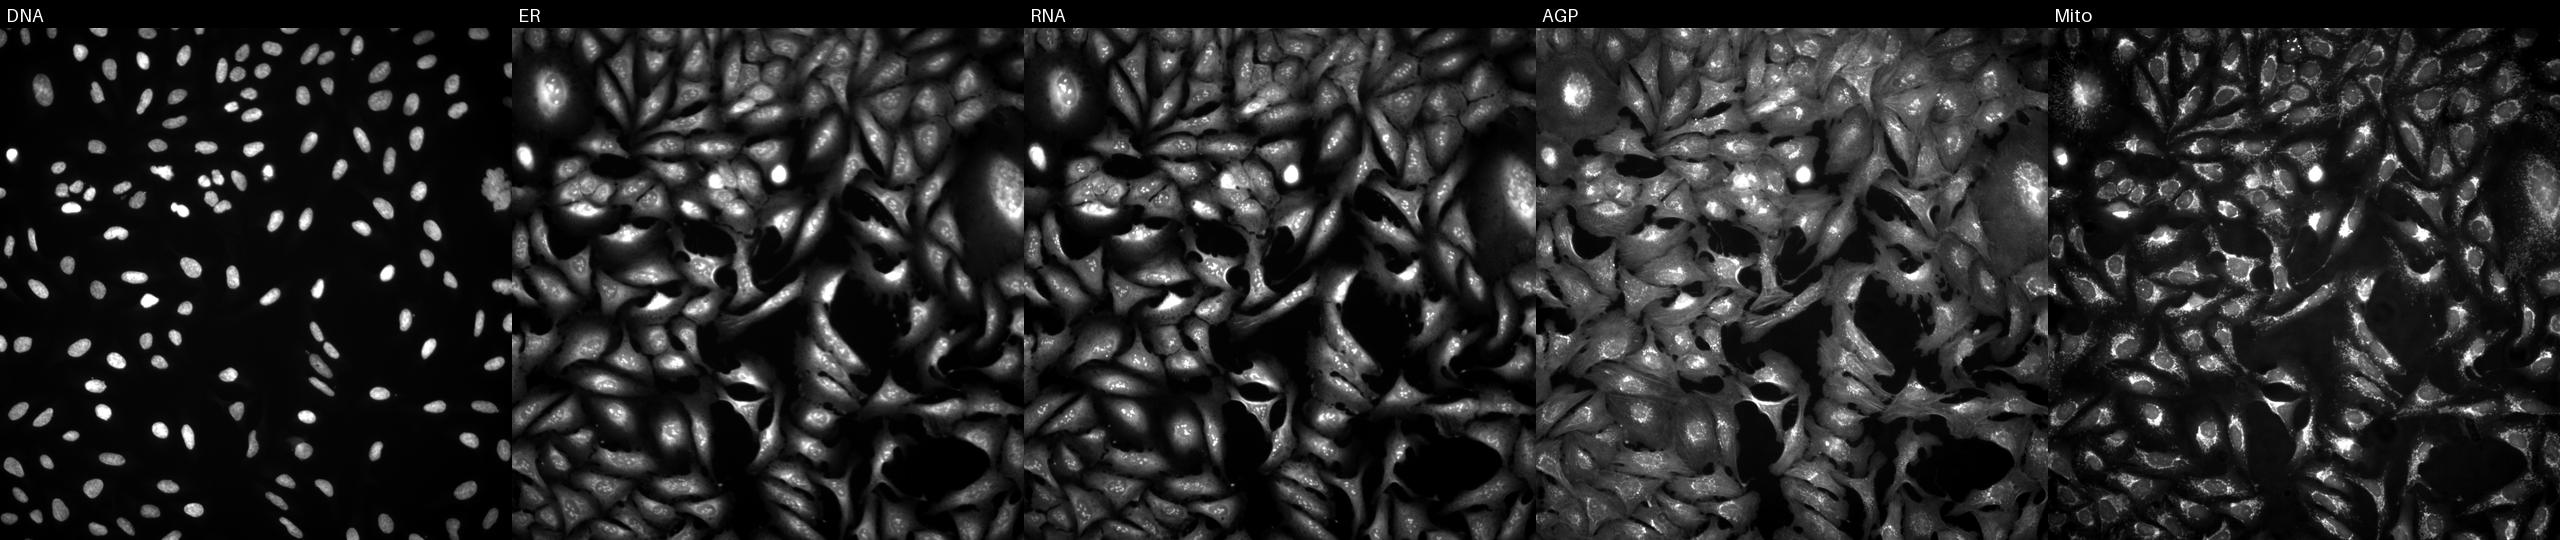
JUMP Cell Painting — ORF plate. U2OS cells overexpressing ACBD5 via ORF transduction (JUMP id JCP2022_908695). The five panels, left to right, show DNA, ER, RNA, AGP, and Mito.